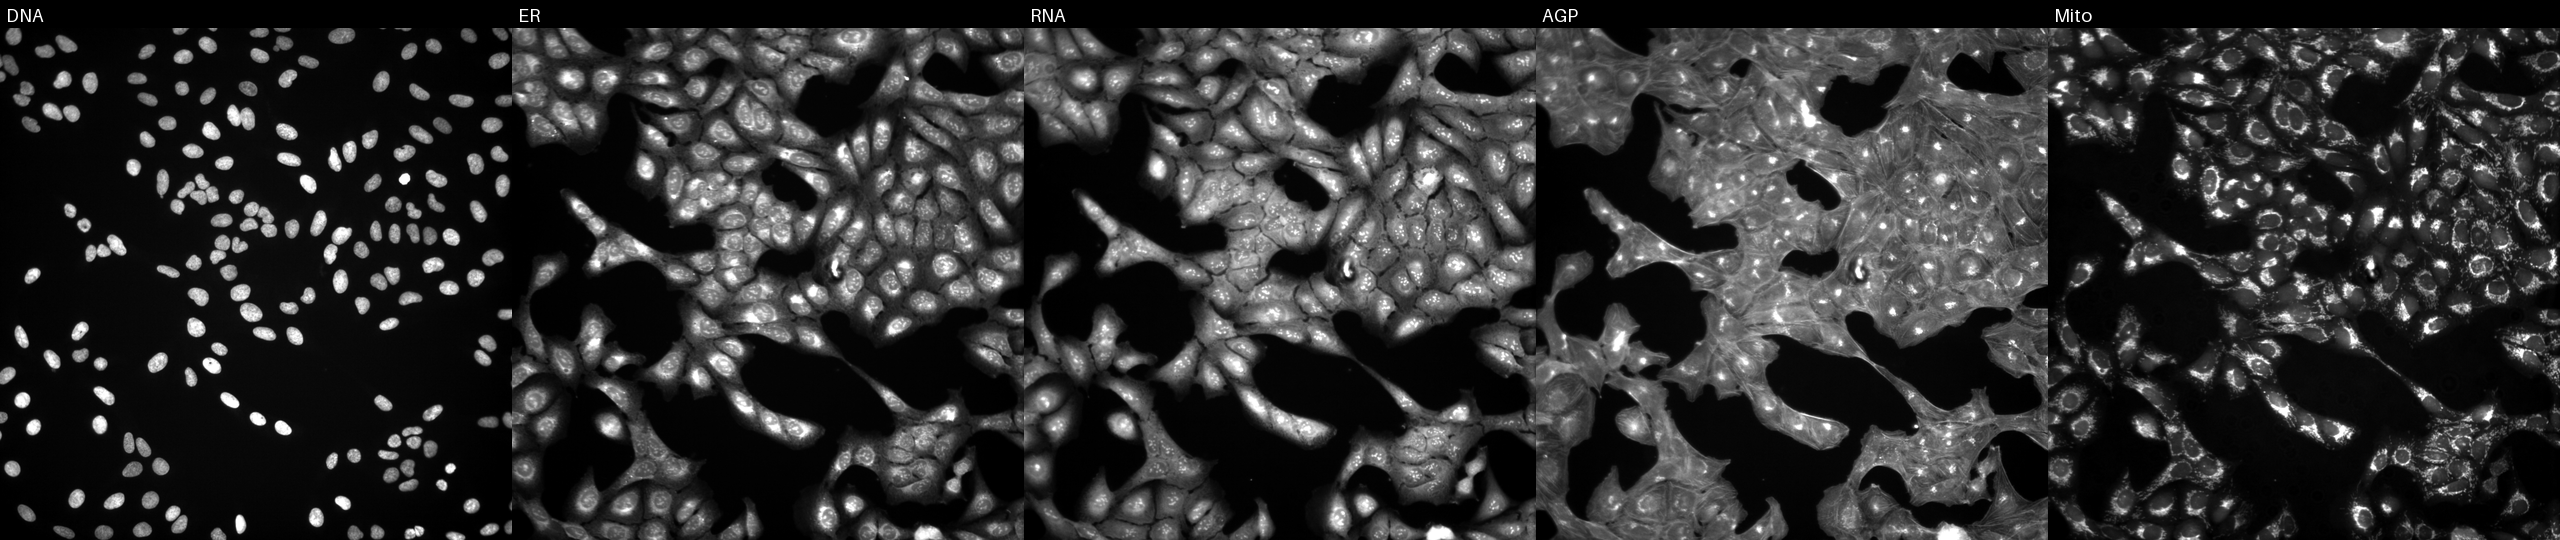
Five-channel Cell Painting image of U2OS cells treated with a small-molecule compound (JUMP id JCP2022_066287). Panels show, left to right, DNA, ER, RNA, AGP, and Mito.